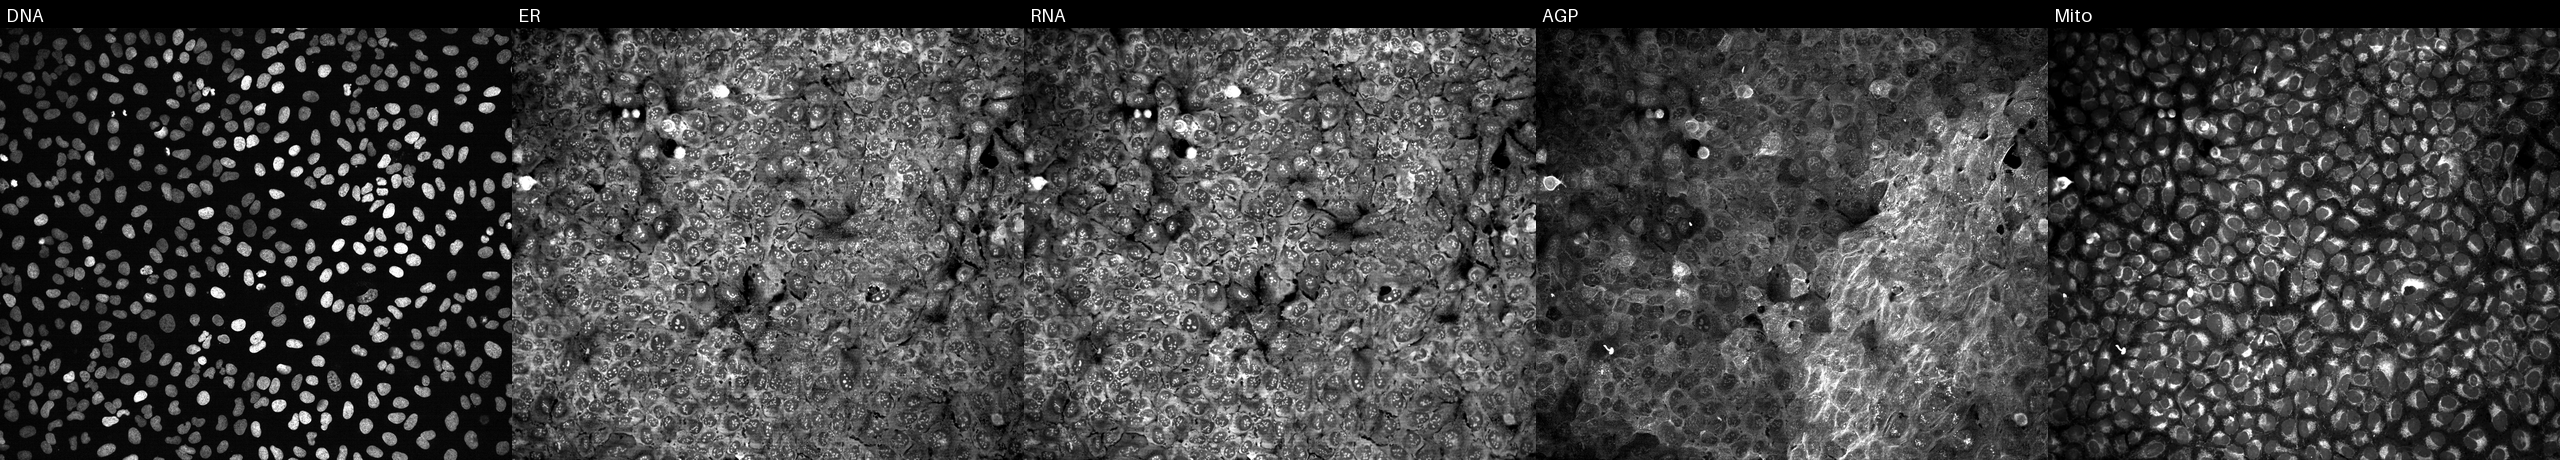
This image strip shows the five Cell Painting channels for a single field of U2OS cells exposed to DMSO alone as a negative control (JUMP id JCP2022_033924). Channels (left→right): DNA (nuclei); ER (endoplasmic reticulum); RNA (nucleoli and cytoplasmic RNA); AGP (actin cytoskeleton, Golgi, and plasma membrane); Mito (mitochondria).